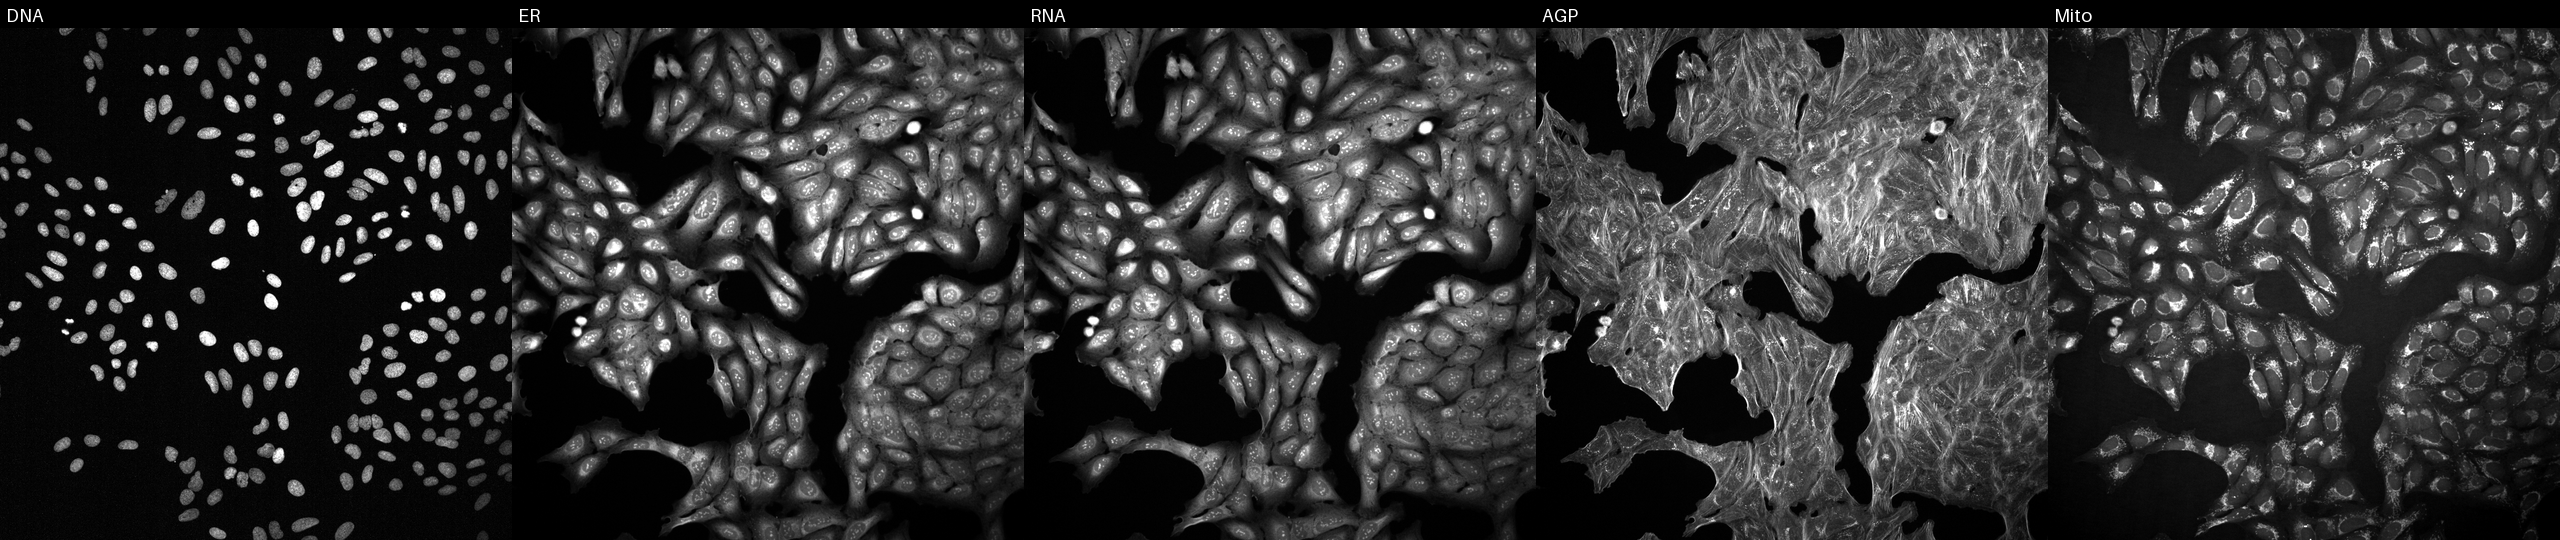
Five-channel Cell Painting image of U2OS cells perturbed with a small-molecule compound. The five panels, left to right, show DNA (nuclei); ER (endoplasmic reticulum); RNA (nucleoli and cytoplasmic RNA); AGP (actin cytoskeleton, Golgi, and plasma membrane); Mito (mitochondria).